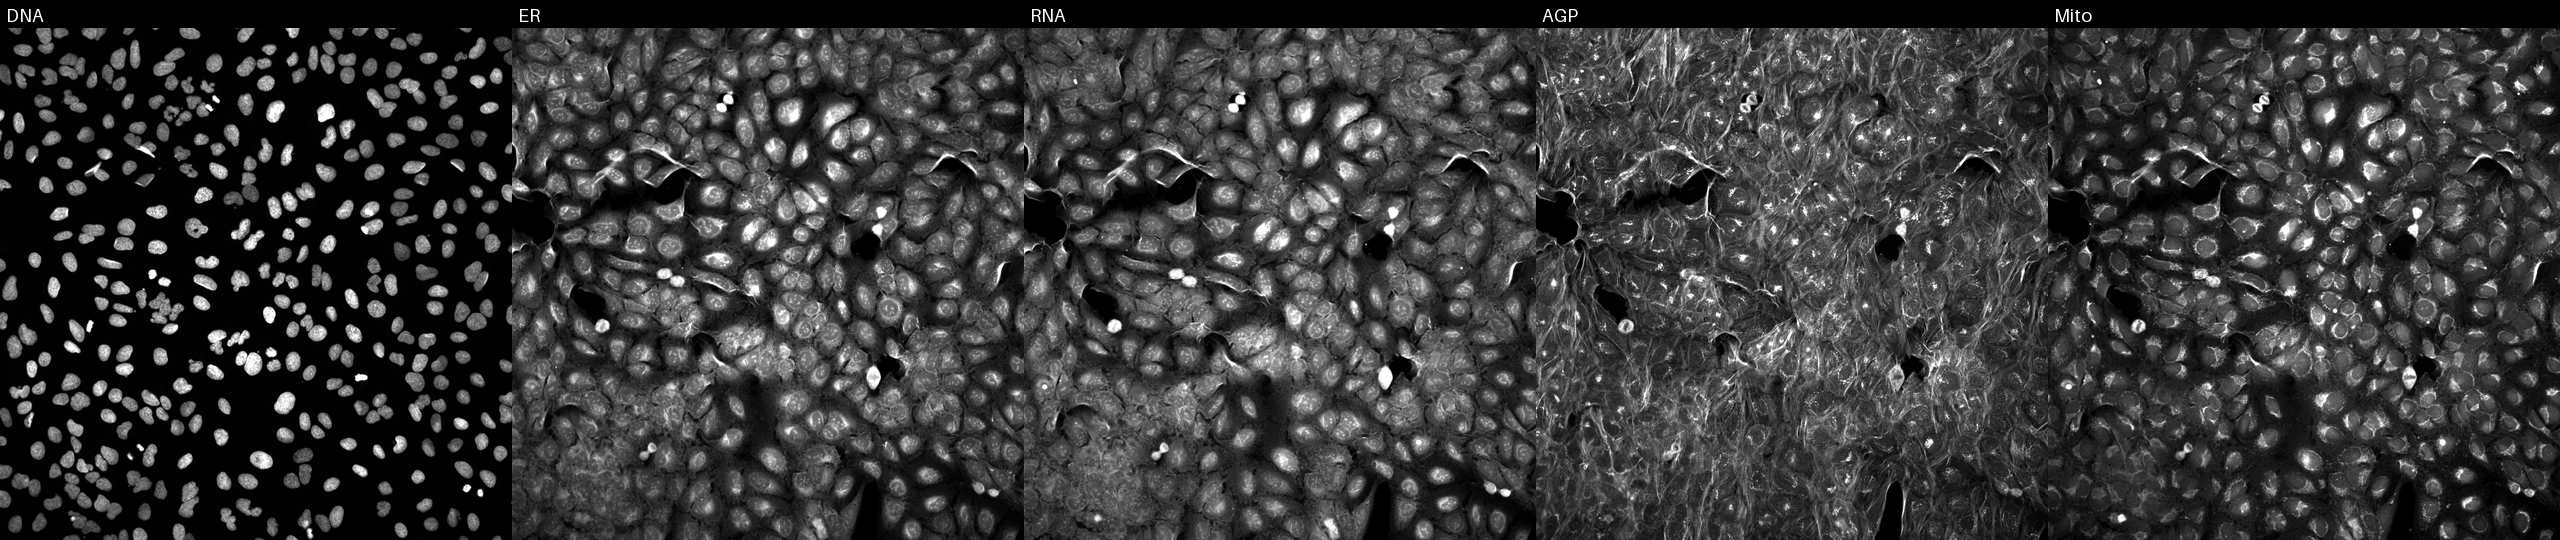
This image strip shows the five Cell Painting channels for a single field of U2OS cells exposed to a small-molecule compound. From left to right: DNA (nuclei); ER (endoplasmic reticulum); RNA (nucleoli and cytoplasmic RNA); AGP (actin cytoskeleton, Golgi, and plasma membrane); Mito (mitochondria).